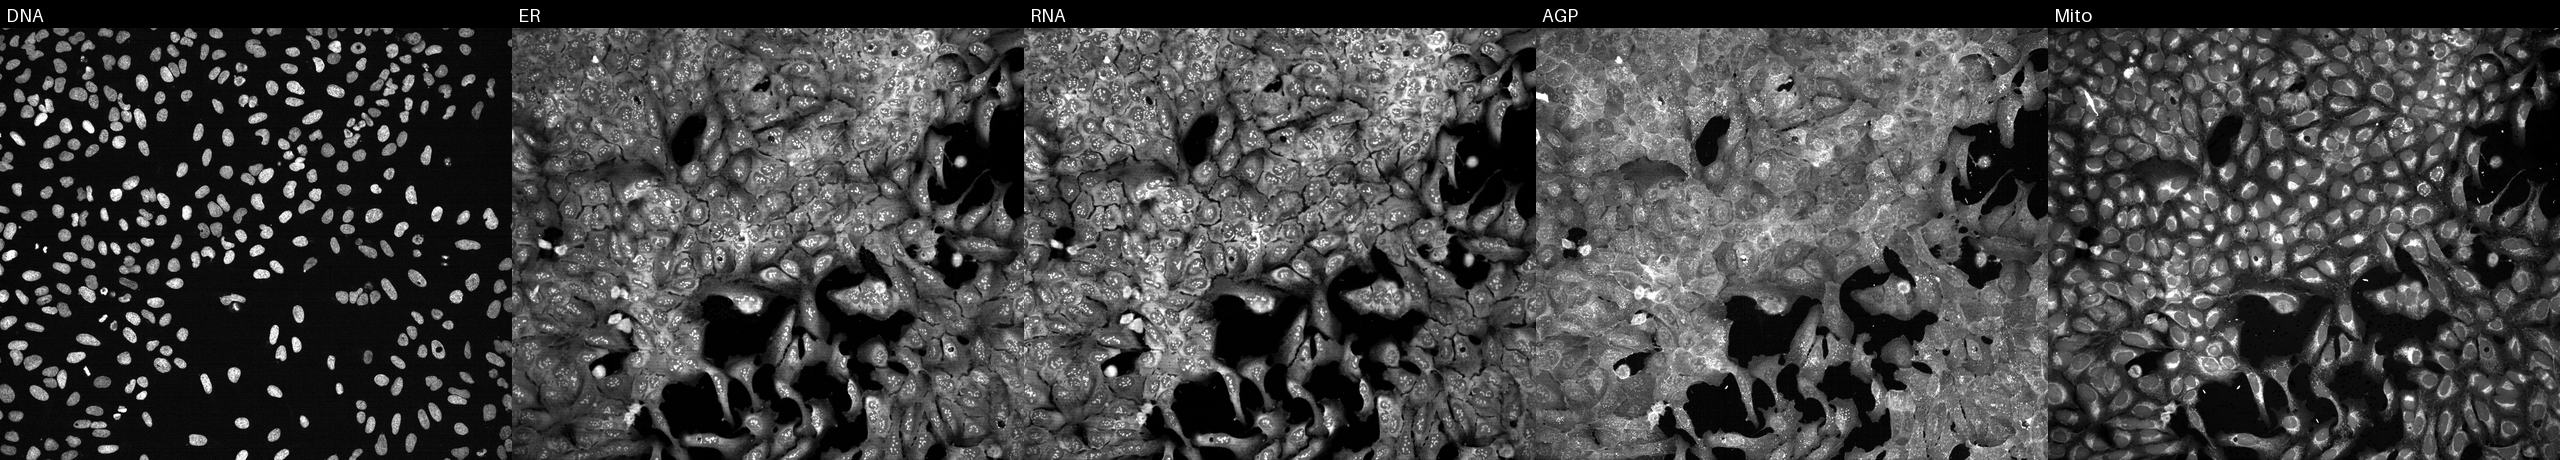
U2OS cells, Cell Painting assay, following CRISPR knockout of MYO15A (JUMP id JCP2022_804381). From left to right: DNA, ER, RNA, AGP, and Mito. Each panel is percentile-stretched 16-bit fluorescence. Source 13, plate CP-CC9-R5-01, well E14.